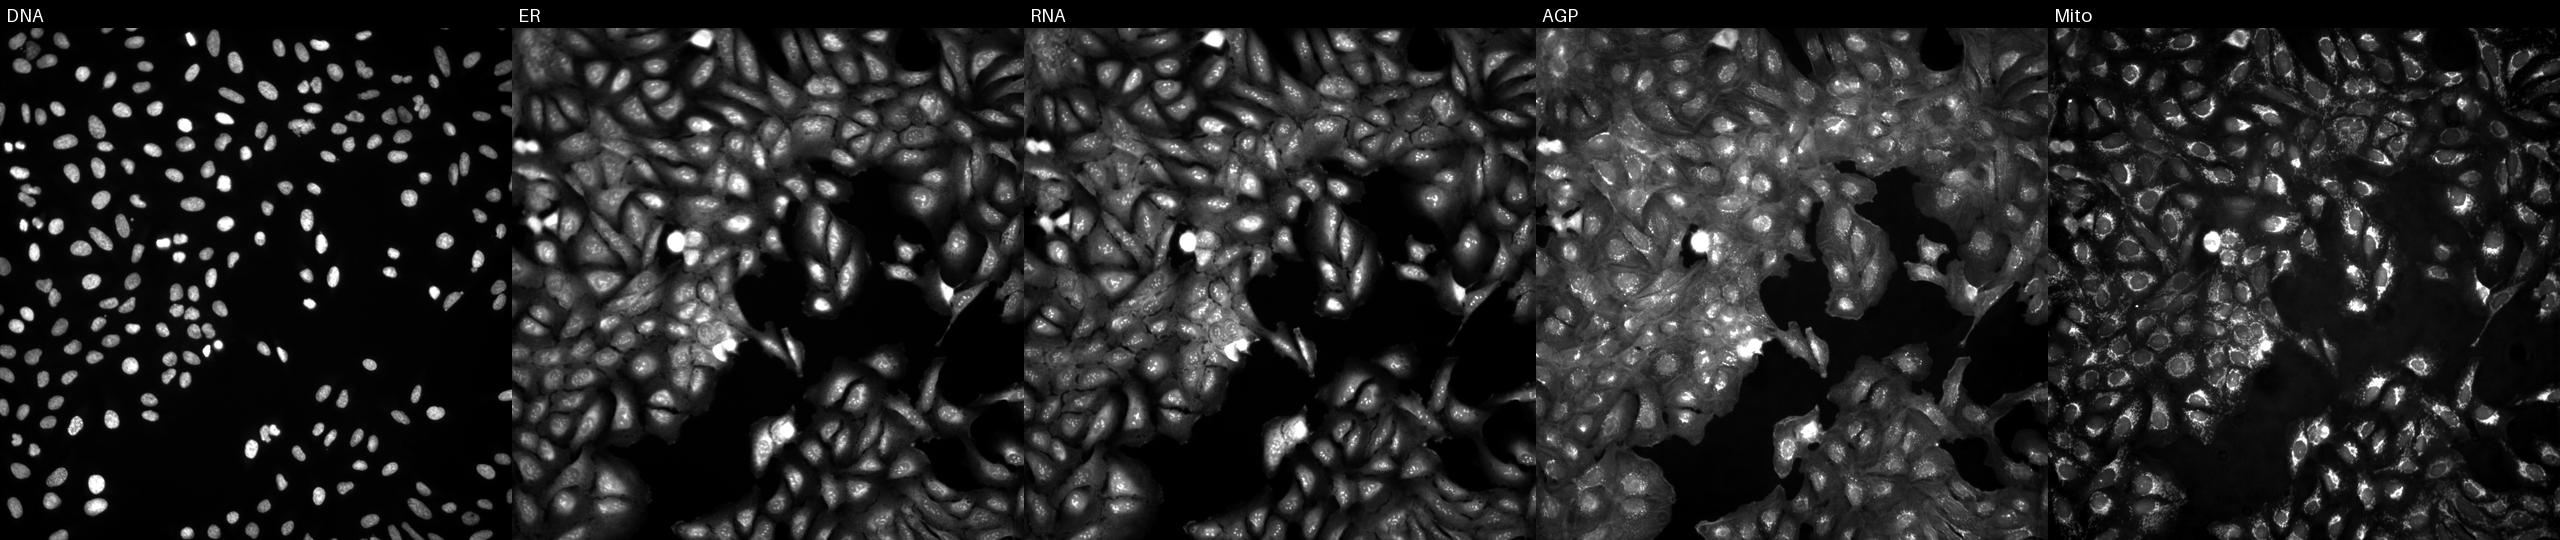
High-content fluorescence microscopy (Cell Painting). Cell line: U2OS. Perturbation: in an empty control well (no perturbation) (JUMP id JCP2022_999999). Channels (left→right): DNA, ER, RNA, AGP, and Mito. Source 4, plate BR00124793, well E03.